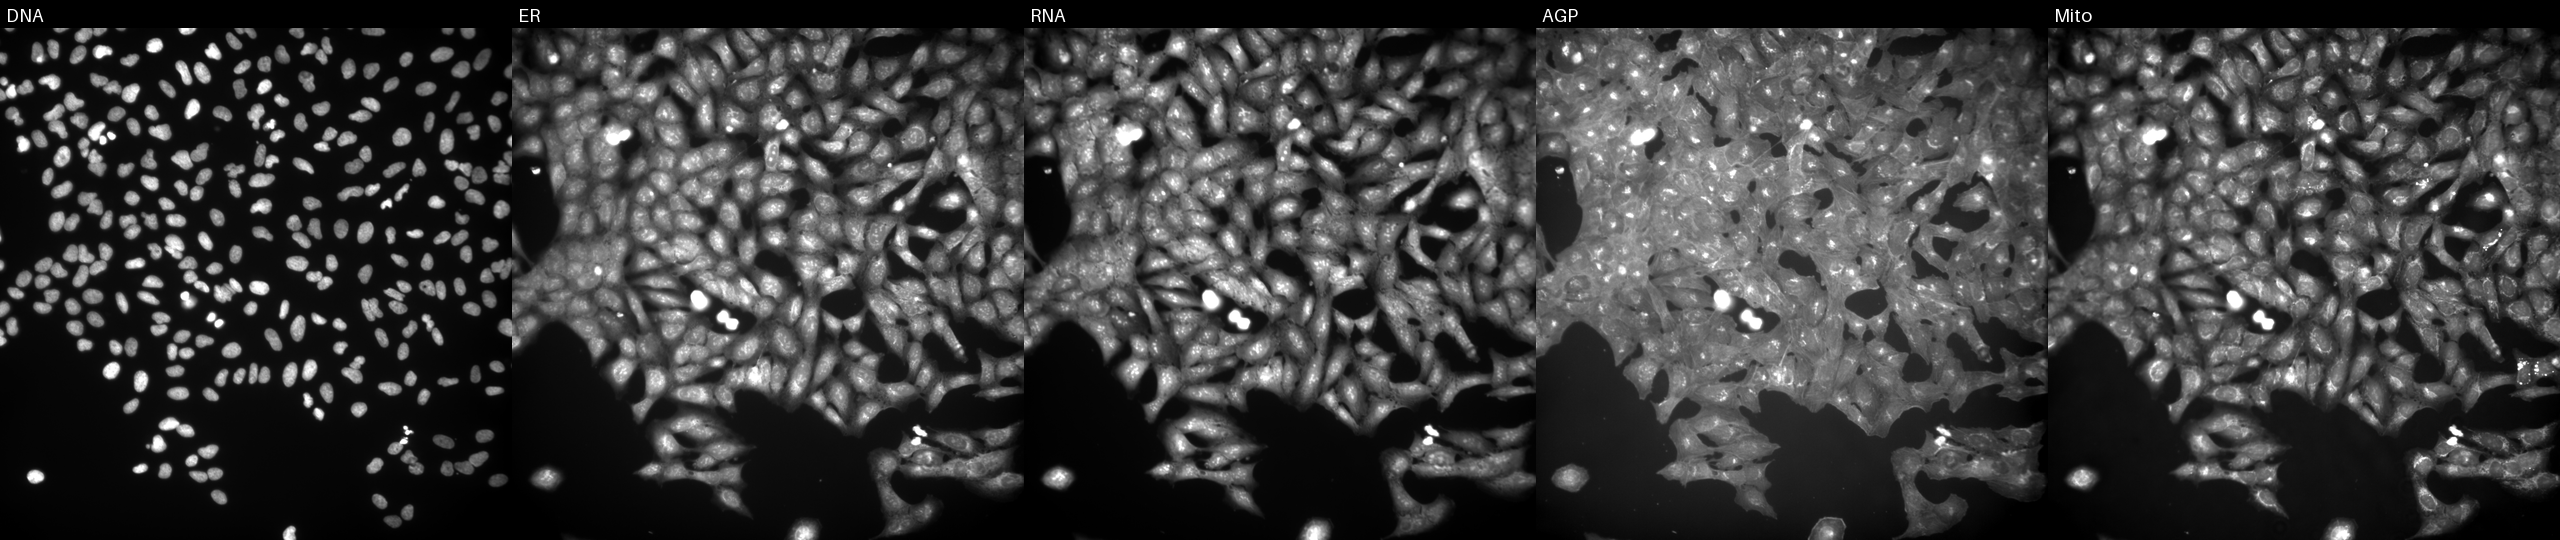
U2OS cells, Cell Painting assay, exposed to the positive-control compound NVS-PAK1-1. From left to right: DNA (nuclei); ER (endoplasmic reticulum); RNA (nucleoli and cytoplasmic RNA); AGP (actin cytoskeleton, Golgi, and plasma membrane); Mito (mitochondria). Each panel is percentile-stretched 16-bit fluorescence. Source 9, plate GR00003382, well N48.